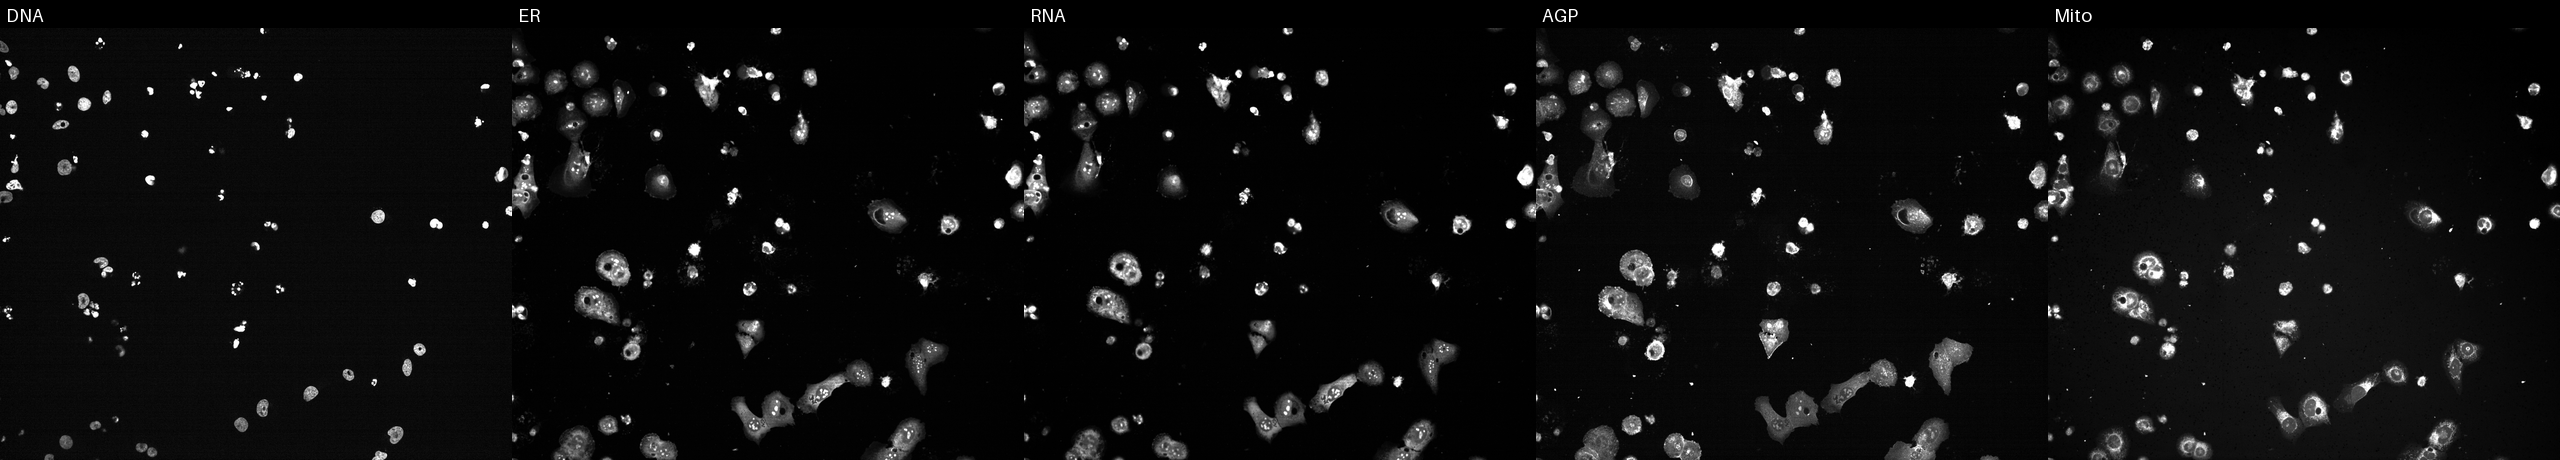
From left to right: DNA (nuclei); ER (endoplasmic reticulum); RNA (nucleoli and cytoplasmic RNA); AGP (actin cytoskeleton, Golgi, and plasma membrane); Mito (mitochondria). U2OS osteosarcoma cells with RAN knocked out by CRISPR (JUMP id JCP2022_805826). Cell Painting assay, JUMP-CP dataset. Source 13, plate CP-CC9-R4-04, well O05.